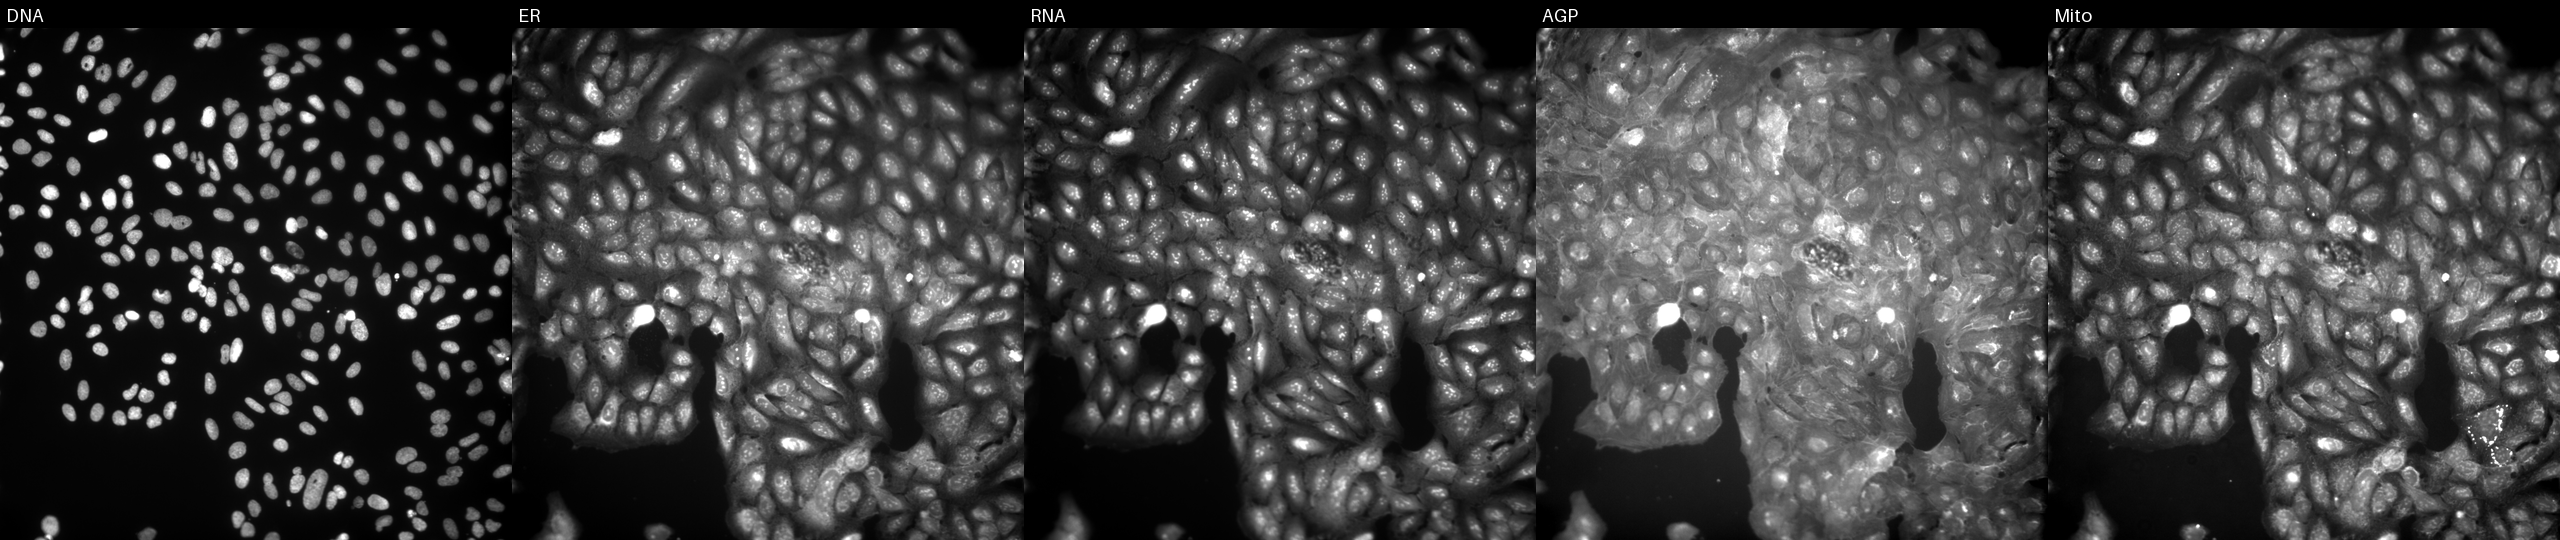
JUMP Cell Painting — COMPOUND plate. U2OS cells exposed to a small-molecule compound (InChIKey YXFXZHPDXNBWBS-UHFFFAOYSA-N) [SMILES: Cc1ccc(CN2C(=O)C(O)(CC(=O)c3ccc(C)cc3)c3ccccc32)cc1]. Channels (left→right): DNA, ER, RNA, AGP, and Mito.